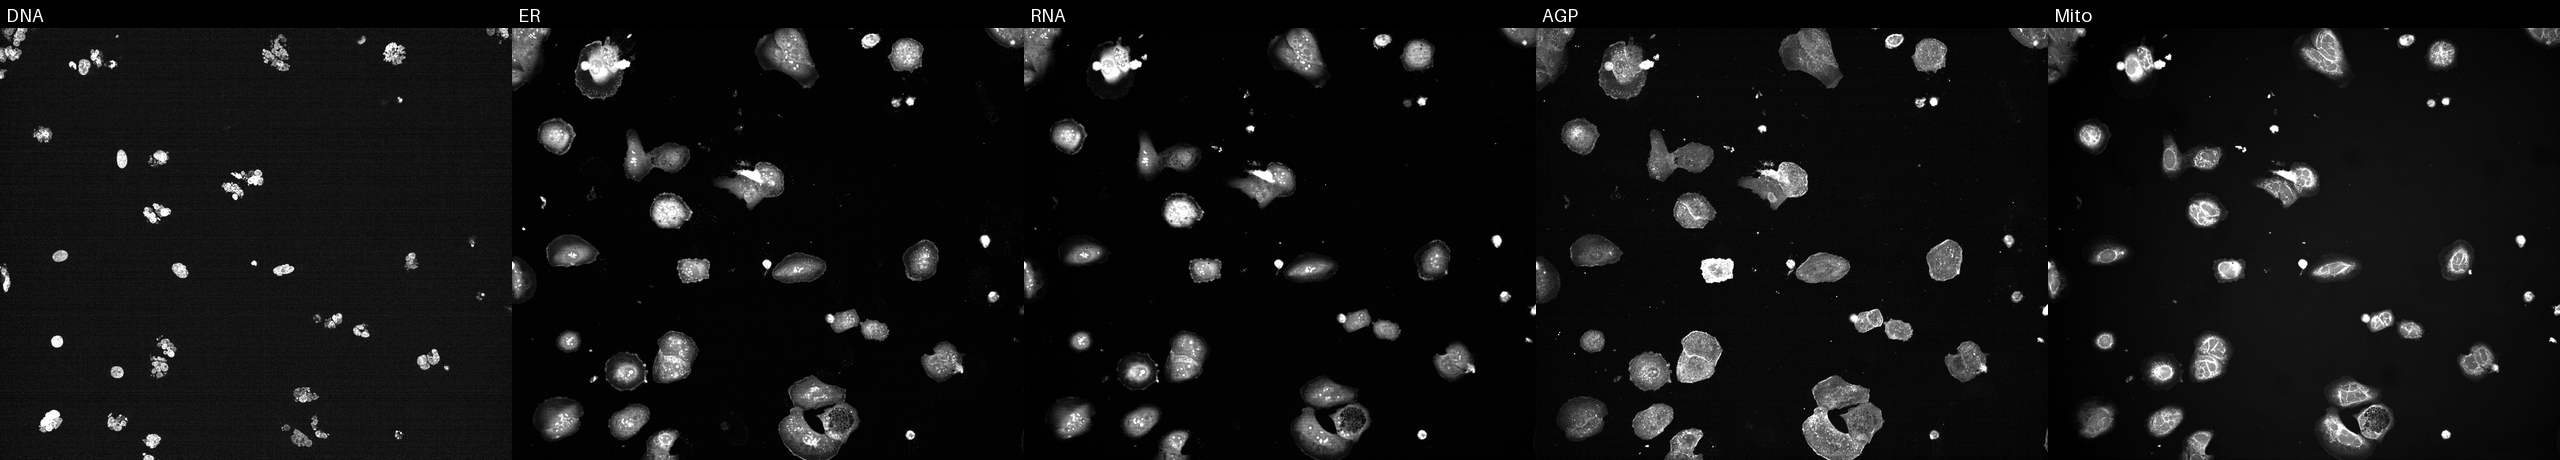
From left to right: Hoechst 33342, concanavalin A, SYTO 14, phalloidin and WGA, MitoTracker. U2OS osteosarcoma cells treated with a small-molecule compound (InChIKey FABUFPQFXZVHFB-UHFFFAOYSA-N) (JUMP id JCP2022_019314). Cell Painting assay, JUMP-CP dataset.